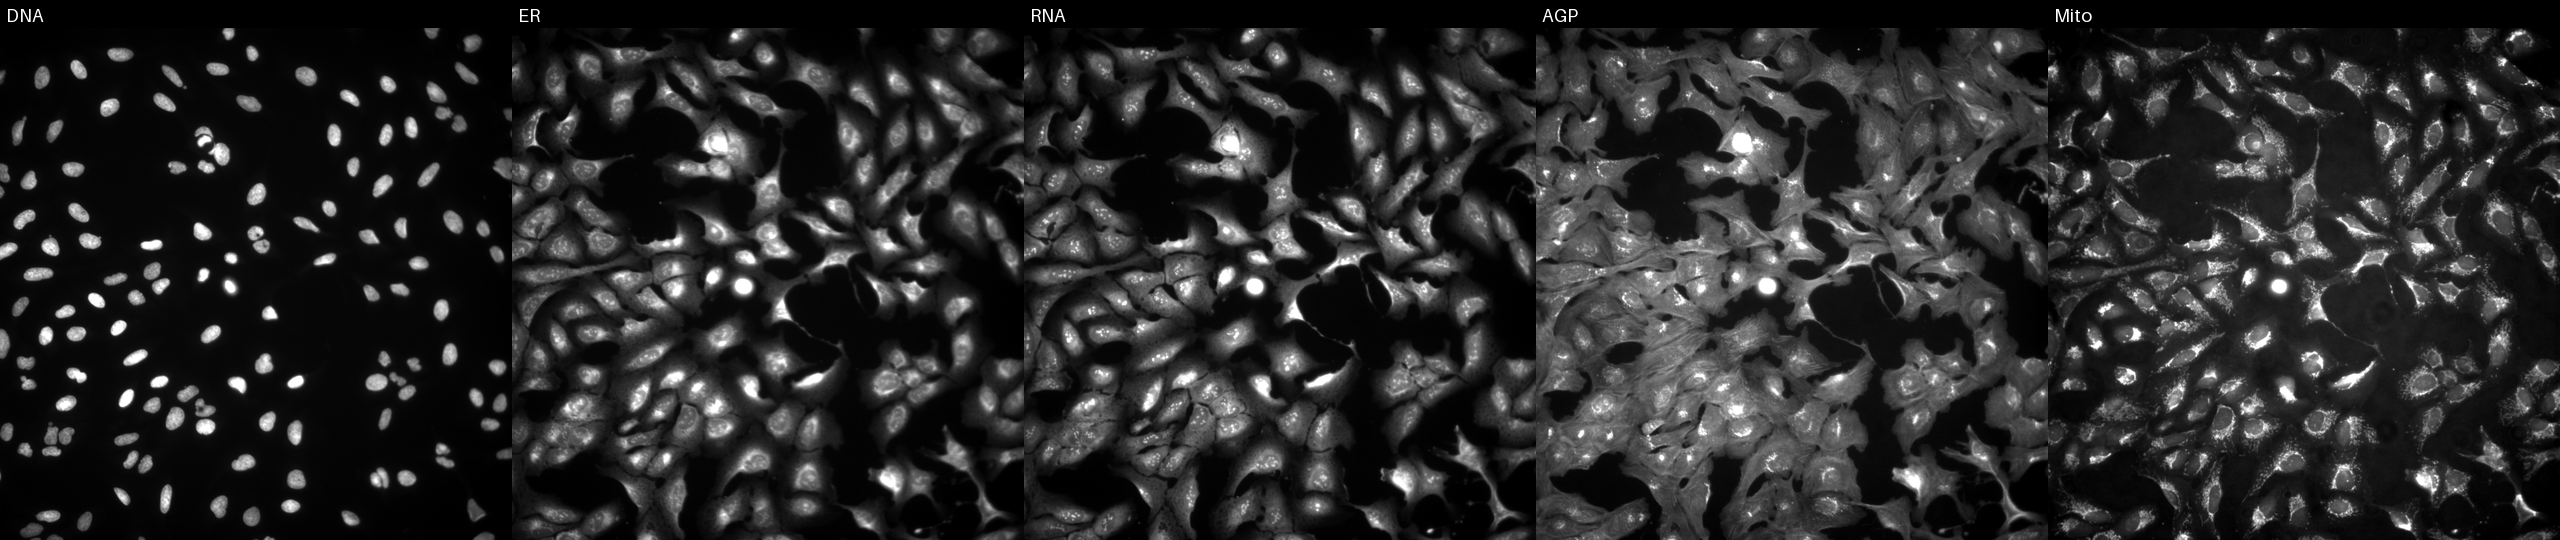
From left to right: DNA, ER, RNA, AGP, and Mito. U2OS osteosarcoma cells transduced with an ORF construct for HLA-C. Cell Painting assay, JUMP-CP dataset. Source 4, plate BR00123509, well M23.